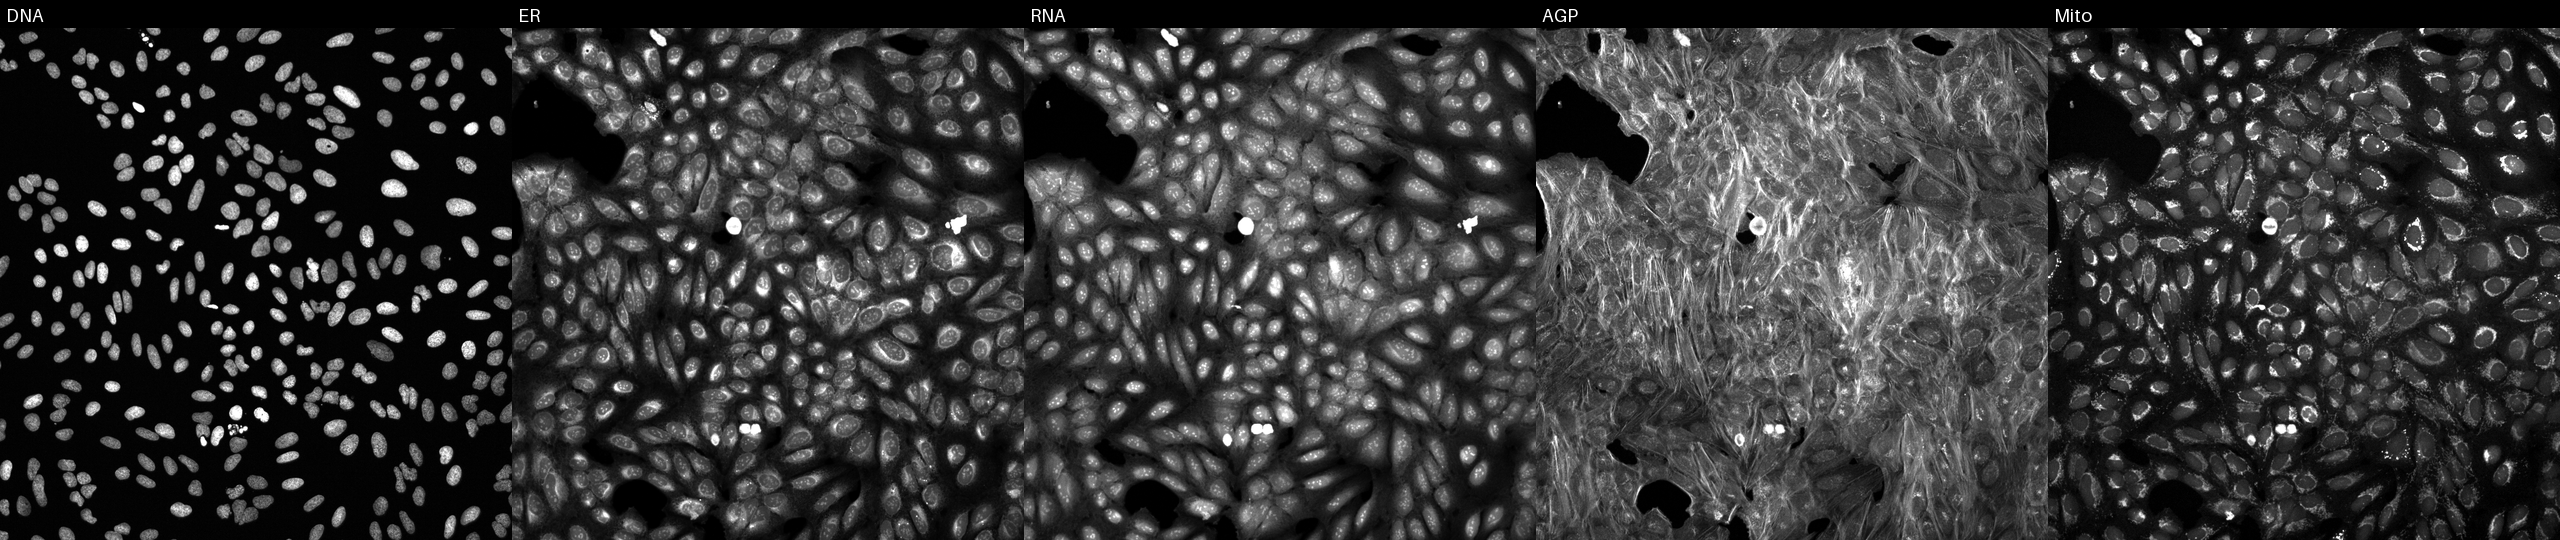
High-content fluorescence microscopy (Cell Painting). Cell line: U2OS. Perturbation: exposed to a small-molecule compound. Channels (left→right): Hoechst 33342, concanavalin A, SYTO 14, phalloidin and WGA, MitoTracker.